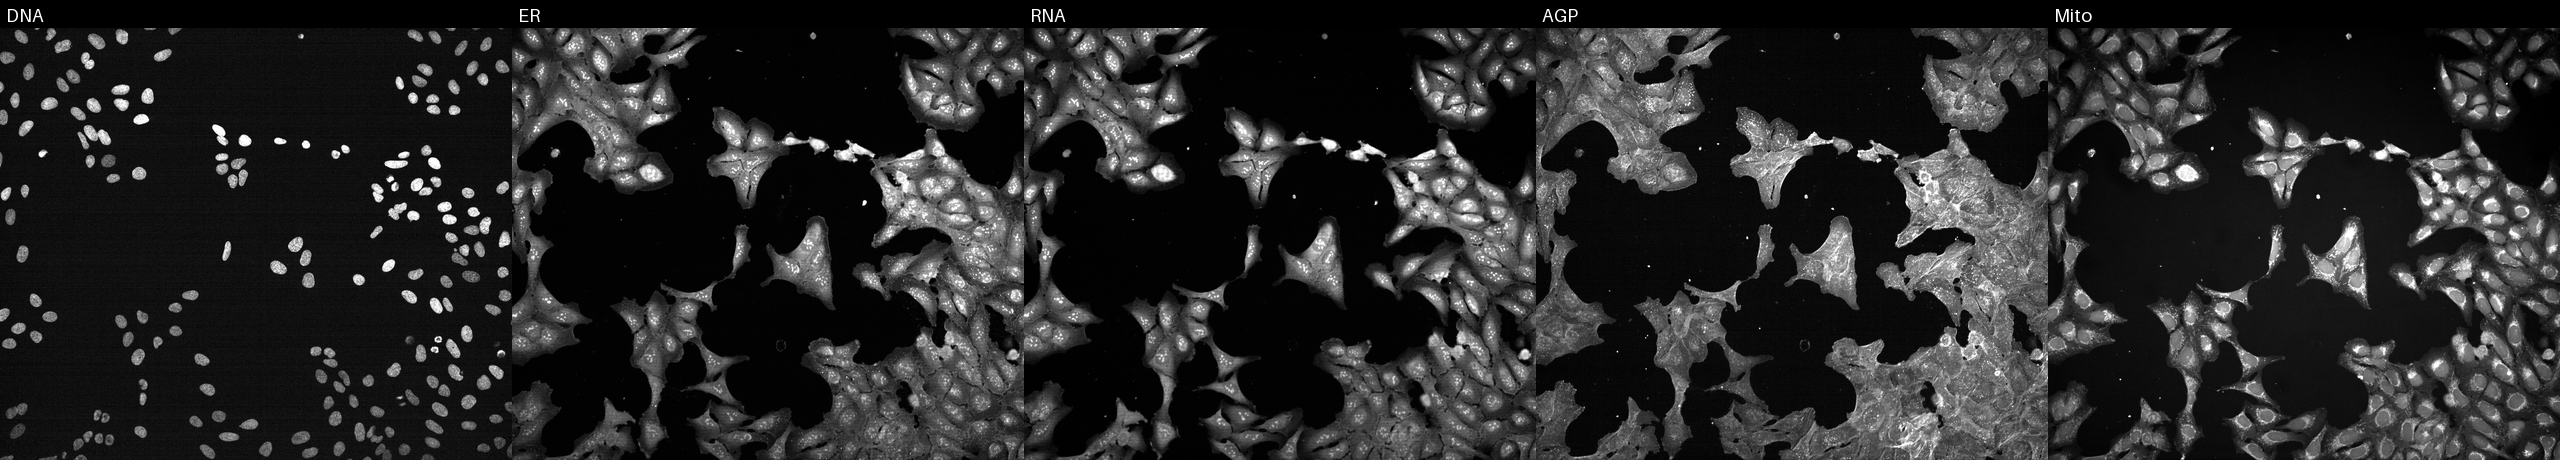
High-content fluorescence microscopy (Cell Painting). Cell line: U2OS. Perturbation: exposed to a small-molecule compound [SMILES: O=C(CCNNC(=O)c1ccncc1)NCc1ccccc1] (JUMP id JCP2022_060311). Channels (left→right): DNA (nuclei); ER (endoplasmic reticulum); RNA (nucleoli and cytoplasmic RNA); AGP (actin cytoskeleton, Golgi, and plasma membrane); Mito (mitochondria).